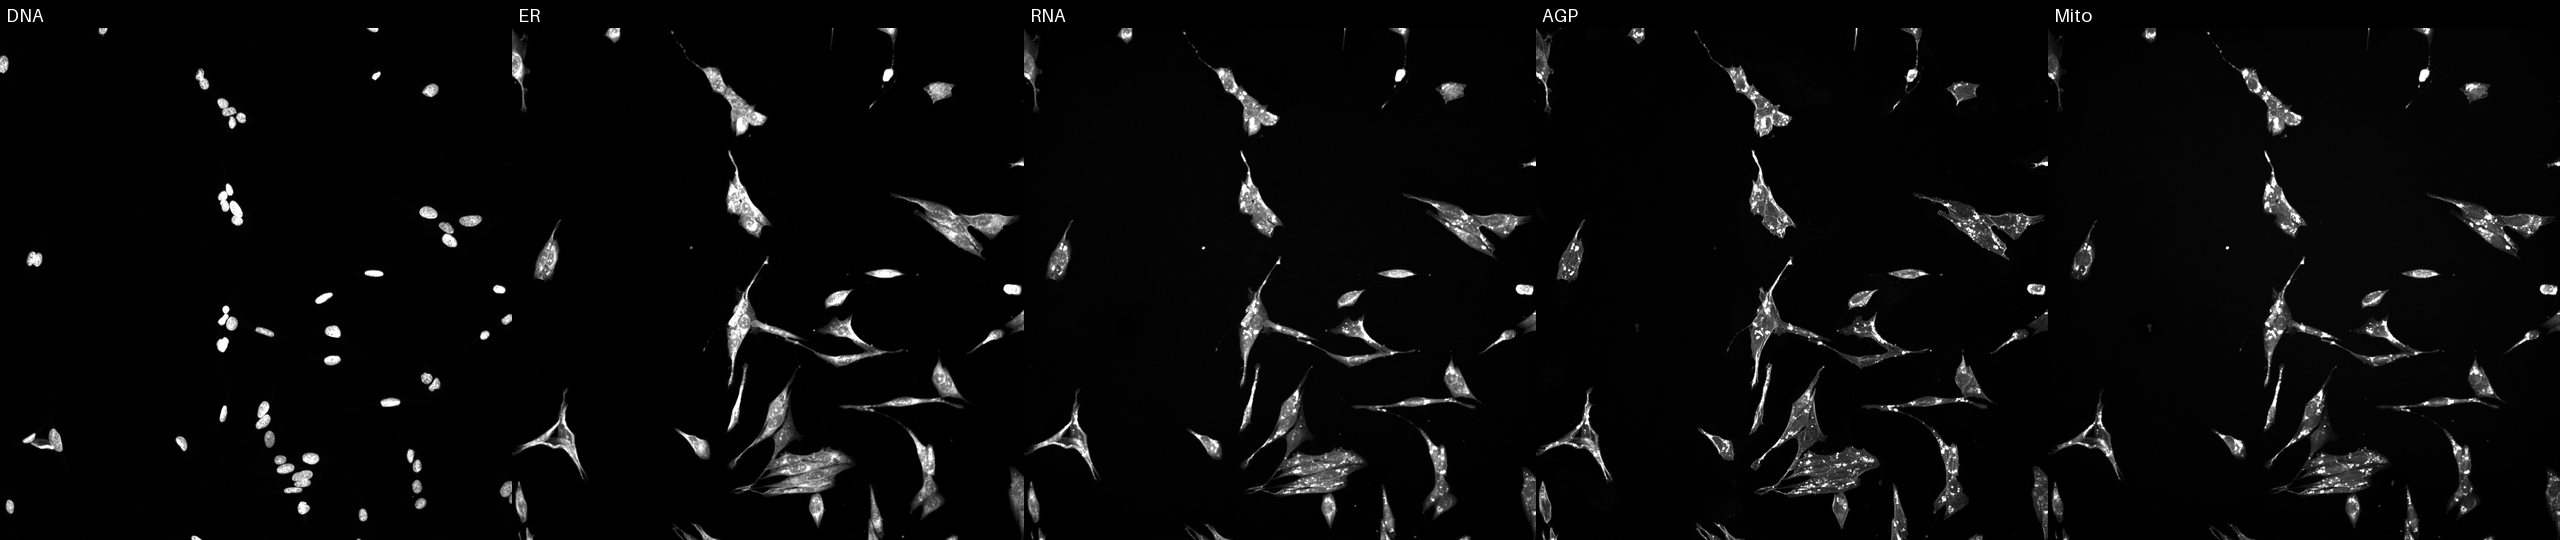
JUMP Cell Painting — TARGET2 plate. U2OS cells treated with a small-molecule compound (JUMP id JCP2022_017377). Panels show, left to right, DNA, ER, RNA, AGP, and Mito.